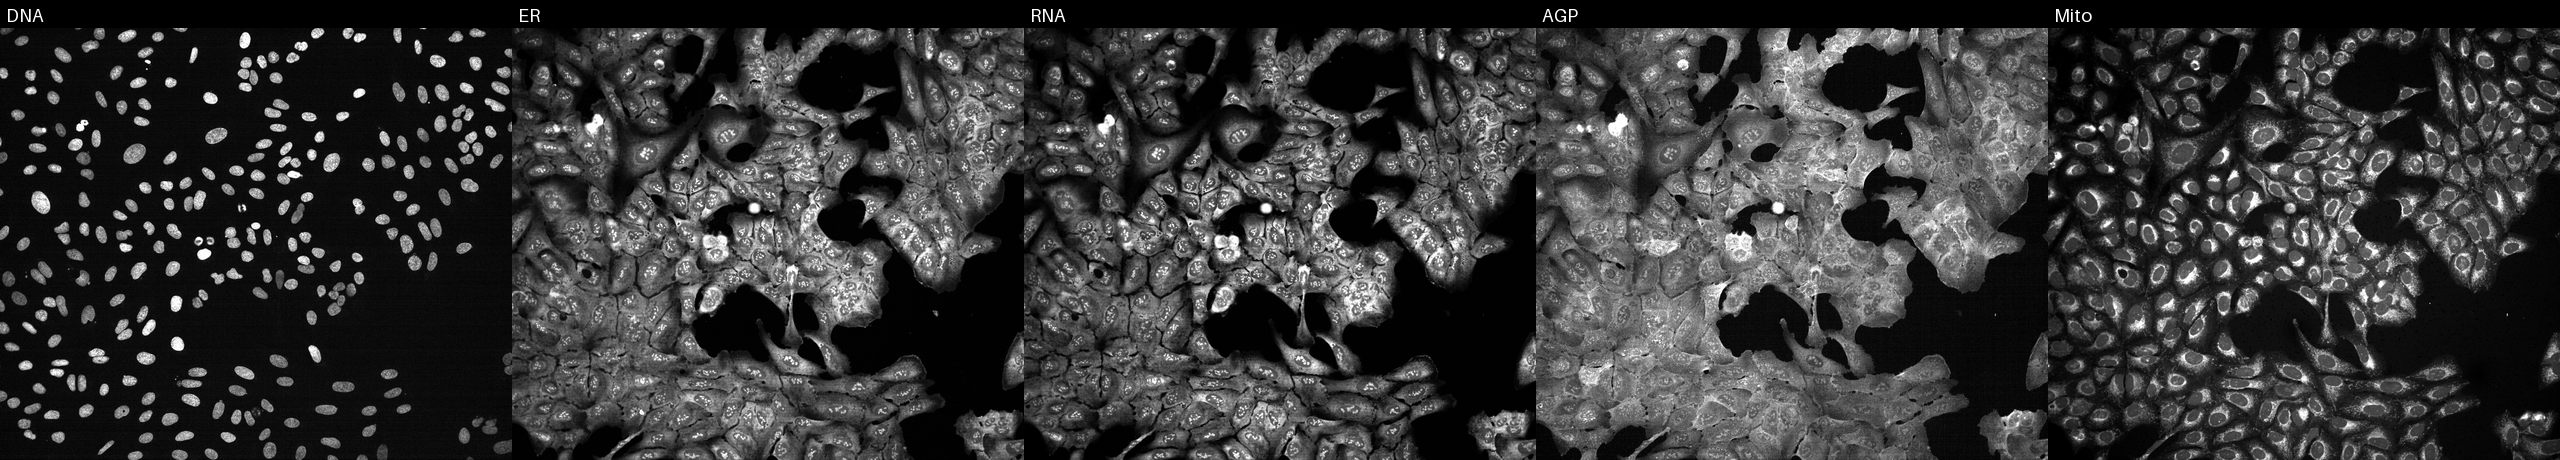
High-content fluorescence microscopy (Cell Painting). Cell line: U2OS. Perturbation: CRISPR-edited to disrupt AMD1 (JUMP id JCP2022_800436). Channels (left→right): DNA (nuclei); ER (endoplasmic reticulum); RNA (nucleoli and cytoplasmic RNA); AGP (actin cytoskeleton, Golgi, and plasma membrane); Mito (mitochondria).